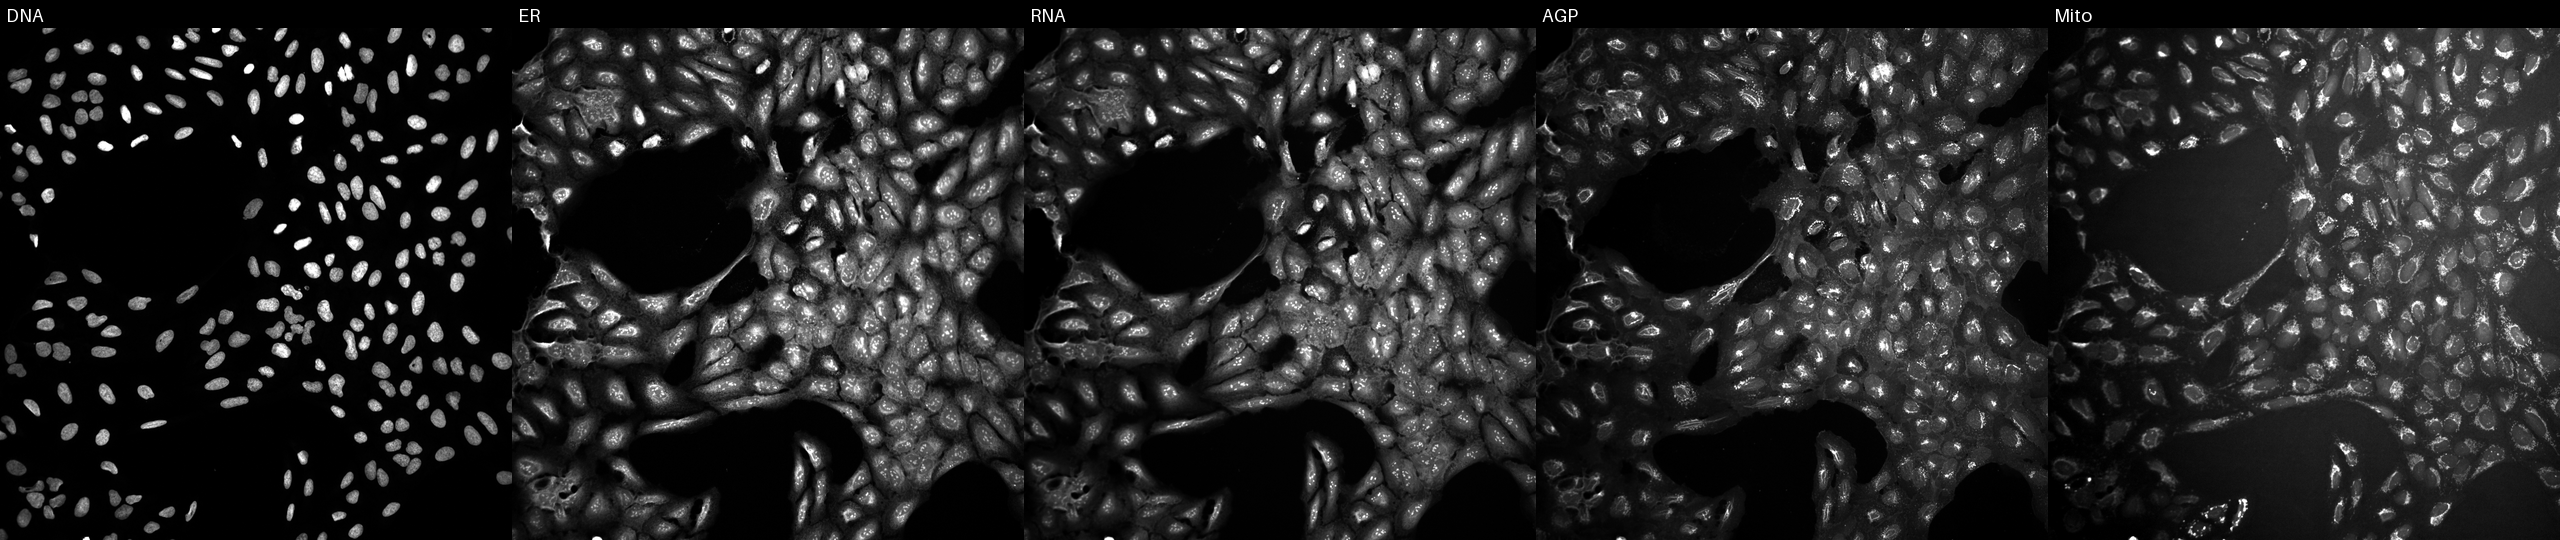
High-content fluorescence microscopy (Cell Painting). Cell line: U2OS. Perturbation: perturbed with a small-molecule compound (InChIKey MFDFERRIHVXMIY-UHFFFAOYSA-N) (JUMP id JCP2022_053734). Channels (left→right): DNA, ER, RNA, AGP, and Mito. Source 10, plate Dest210803-153958, well G23.